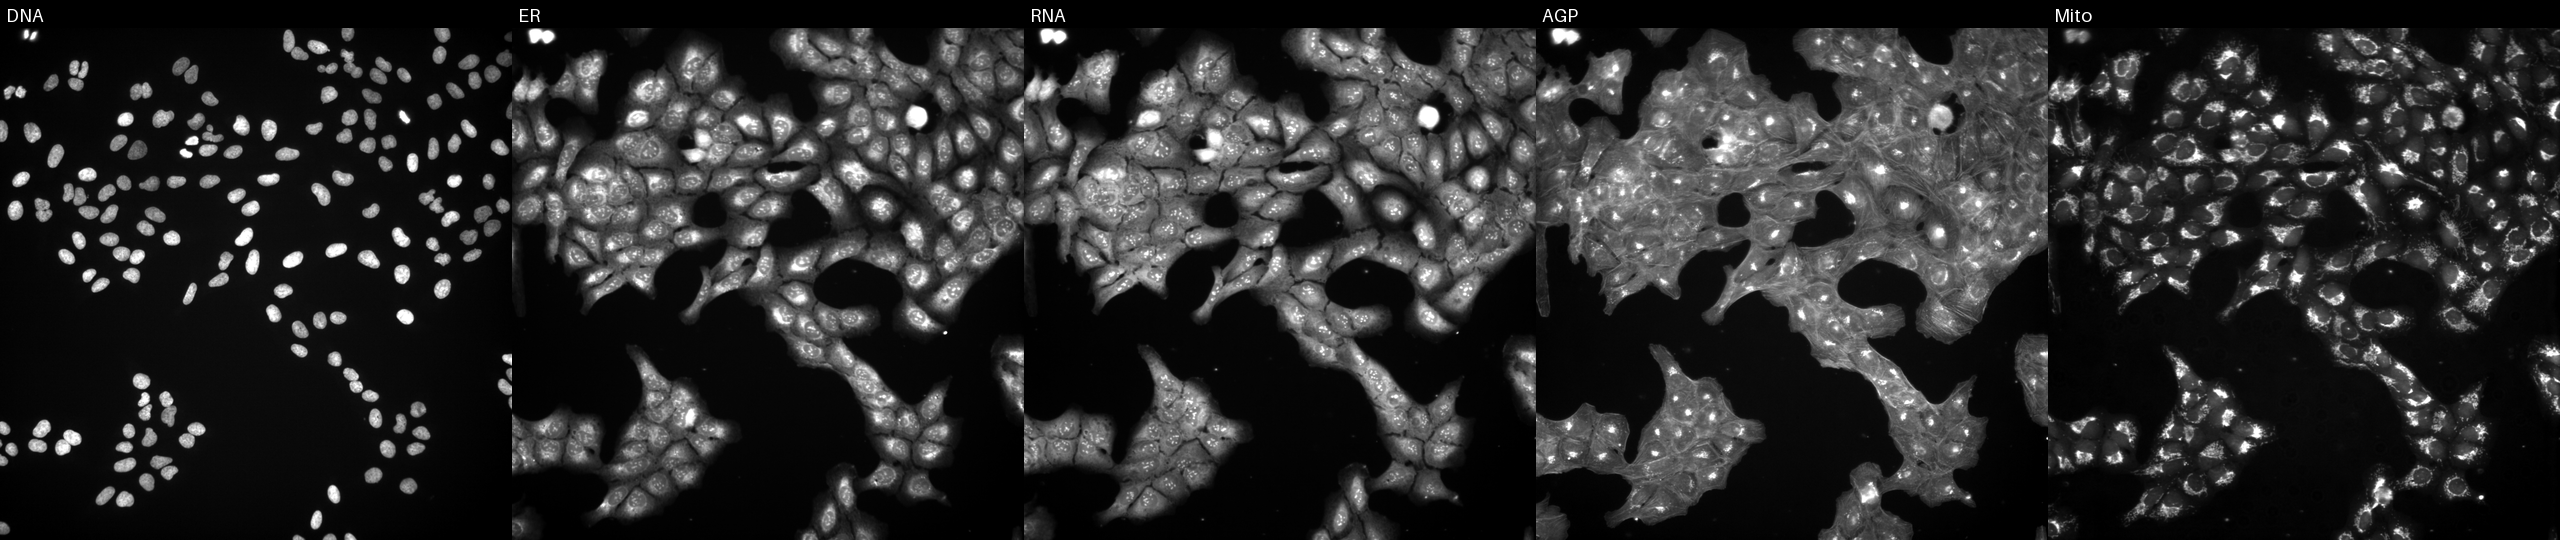
Five-channel Cell Painting image of U2OS cells perturbed with a small-molecule compound (InChIKey LSFLAQVDISHMNB-UHFFFAOYSA-N) [SMILES: N=c1[nH]cnc2c1c(-c1cccc(OCc3ccccc3)c1)cn2C1CC(CN2CCCC2)C1] (JUMP id JCP2022_051415). Channels (left→right): DNA, ER, RNA, AGP, and Mito.